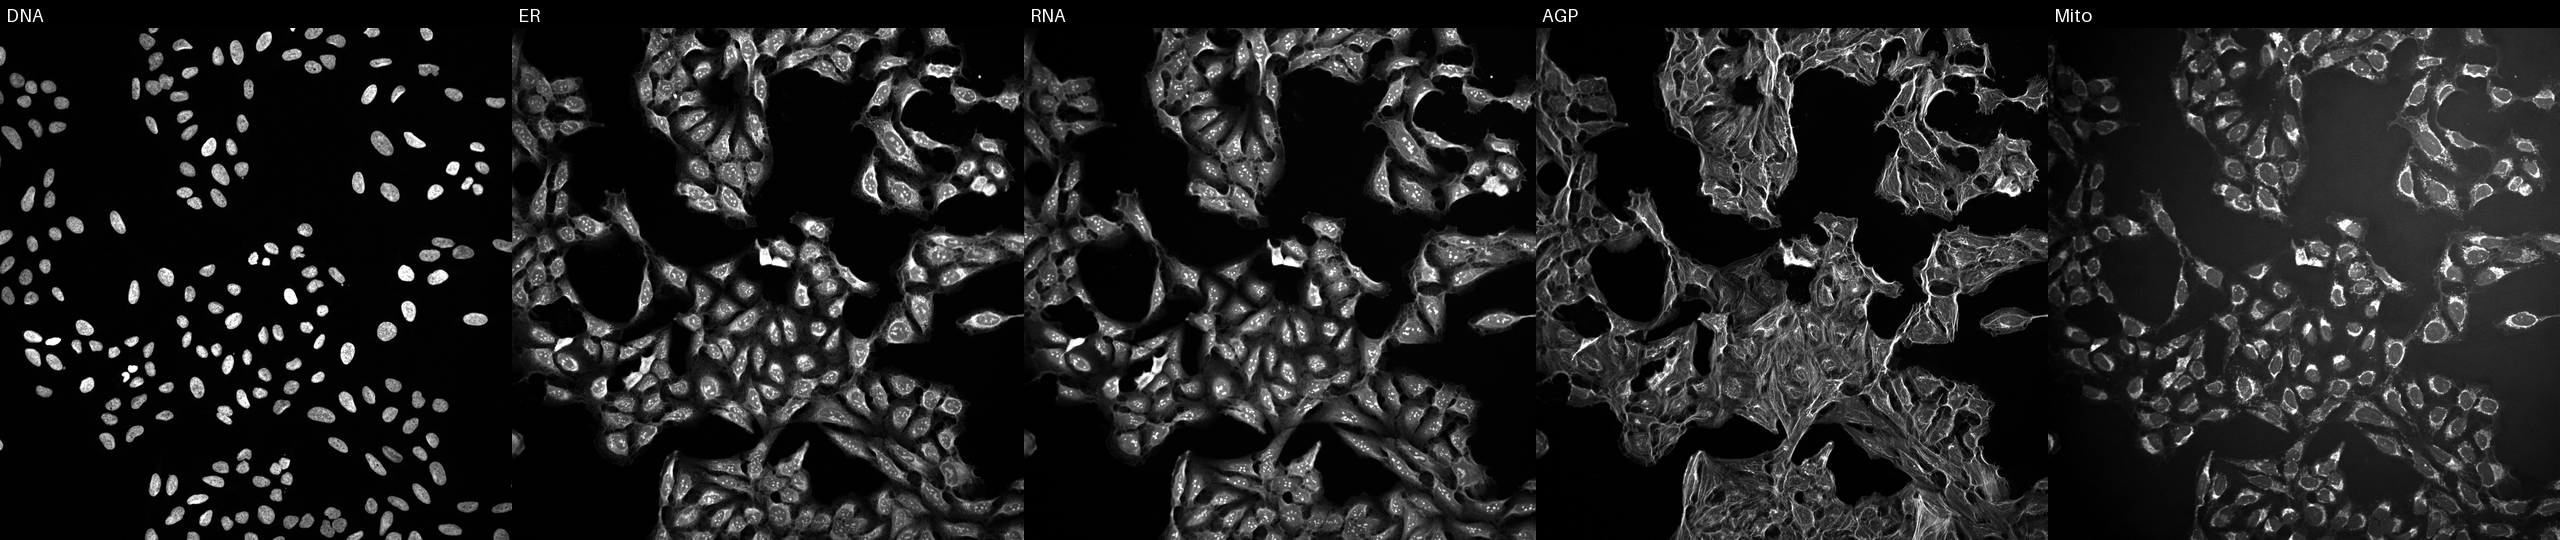
U2OS cells, Cell Painting assay, treated with a small-molecule compound. From left to right: DNA (nuclei); ER (endoplasmic reticulum); RNA (nucleoli and cytoplasmic RNA); AGP (actin cytoskeleton, Golgi, and plasma membrane); Mito (mitochondria). Each panel is percentile-stretched 16-bit fluorescence.